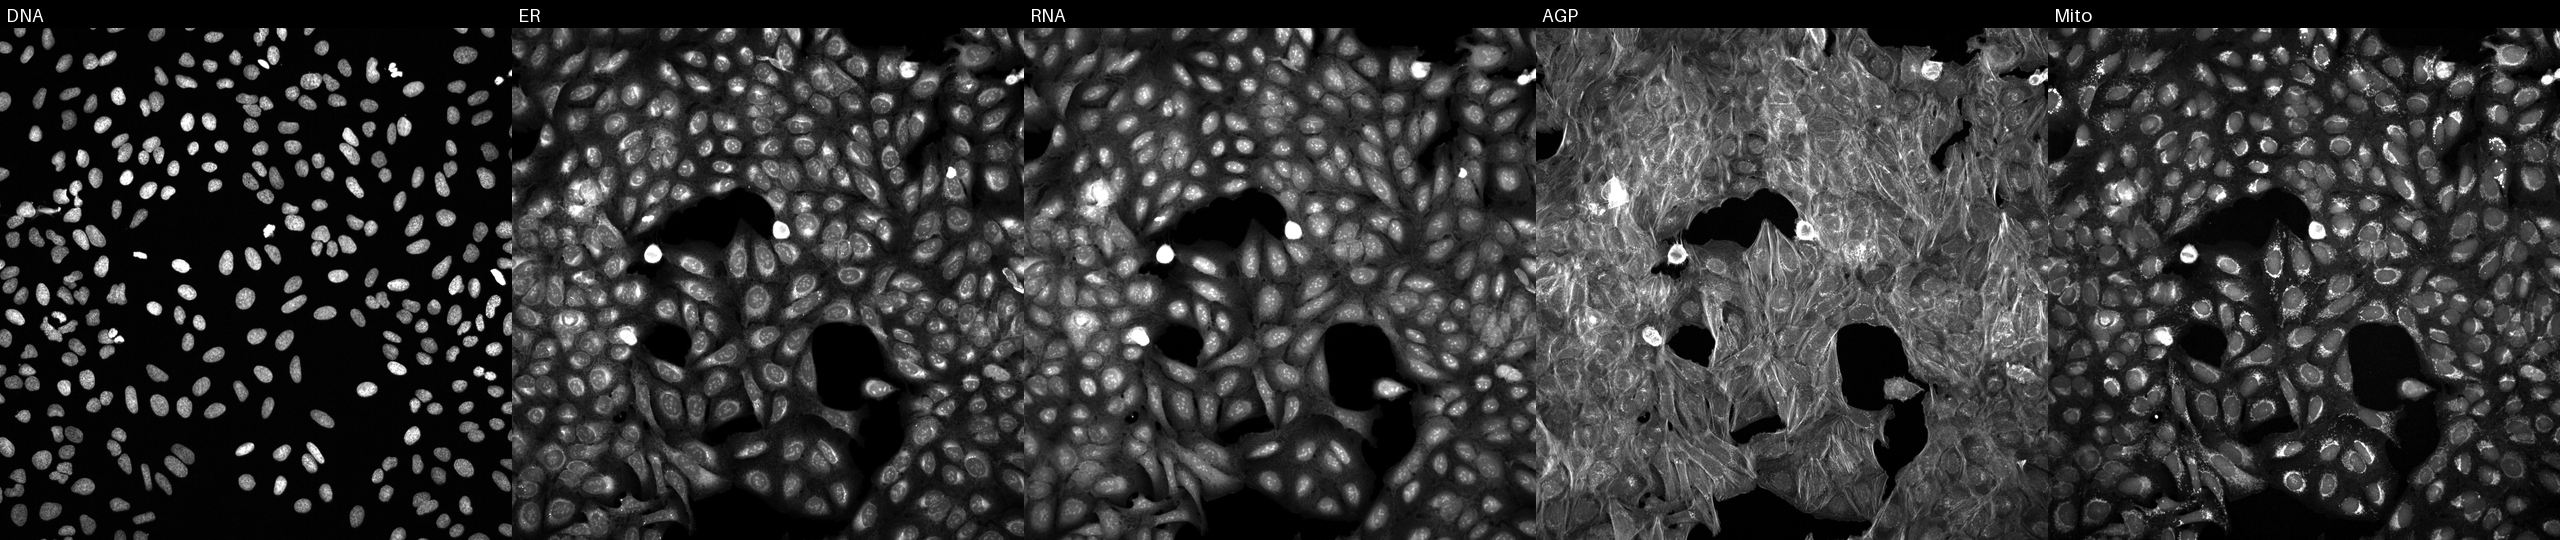
High-content fluorescence microscopy (Cell Painting). Cell line: U2OS. Perturbation: exposed to a small-molecule compound (JUMP id JCP2022_086505). Channels (left→right): DNA (nuclei); ER (endoplasmic reticulum); RNA (nucleoli and cytoplasmic RNA); AGP (actin cytoskeleton, Golgi, and plasma membrane); Mito (mitochondria).